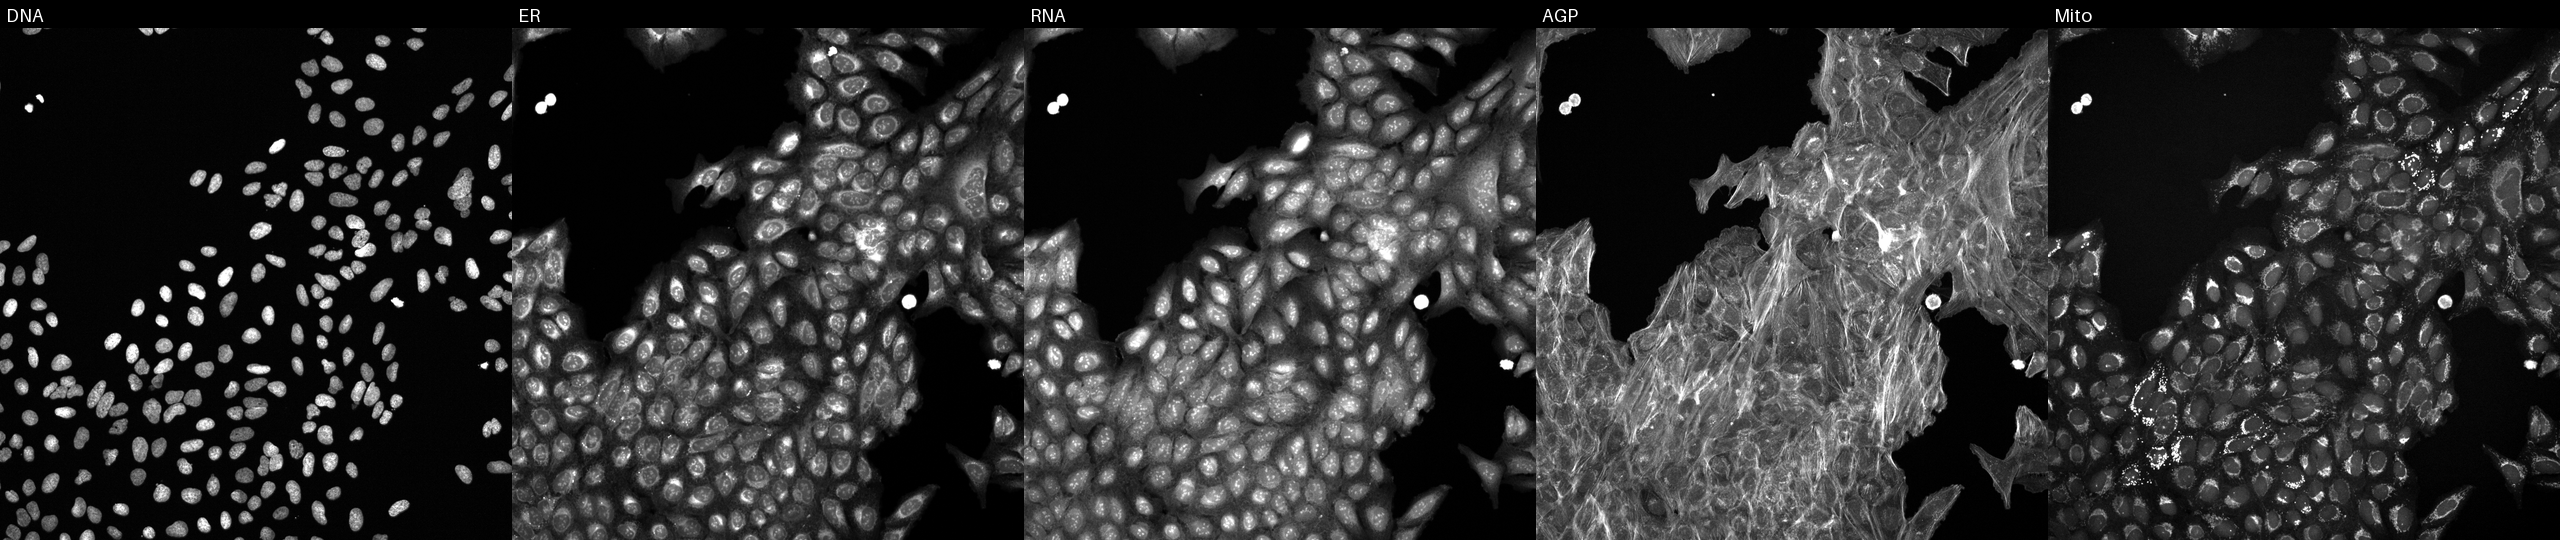
Five-channel Cell Painting image of U2OS cells treated with a small-molecule compound (InChIKey HYTHOPLNUAUBQK-UHFFFAOYSA-N). Panels show, left to right, Hoechst 33342, concanavalin A, SYTO 14, phalloidin and WGA, MitoTracker.